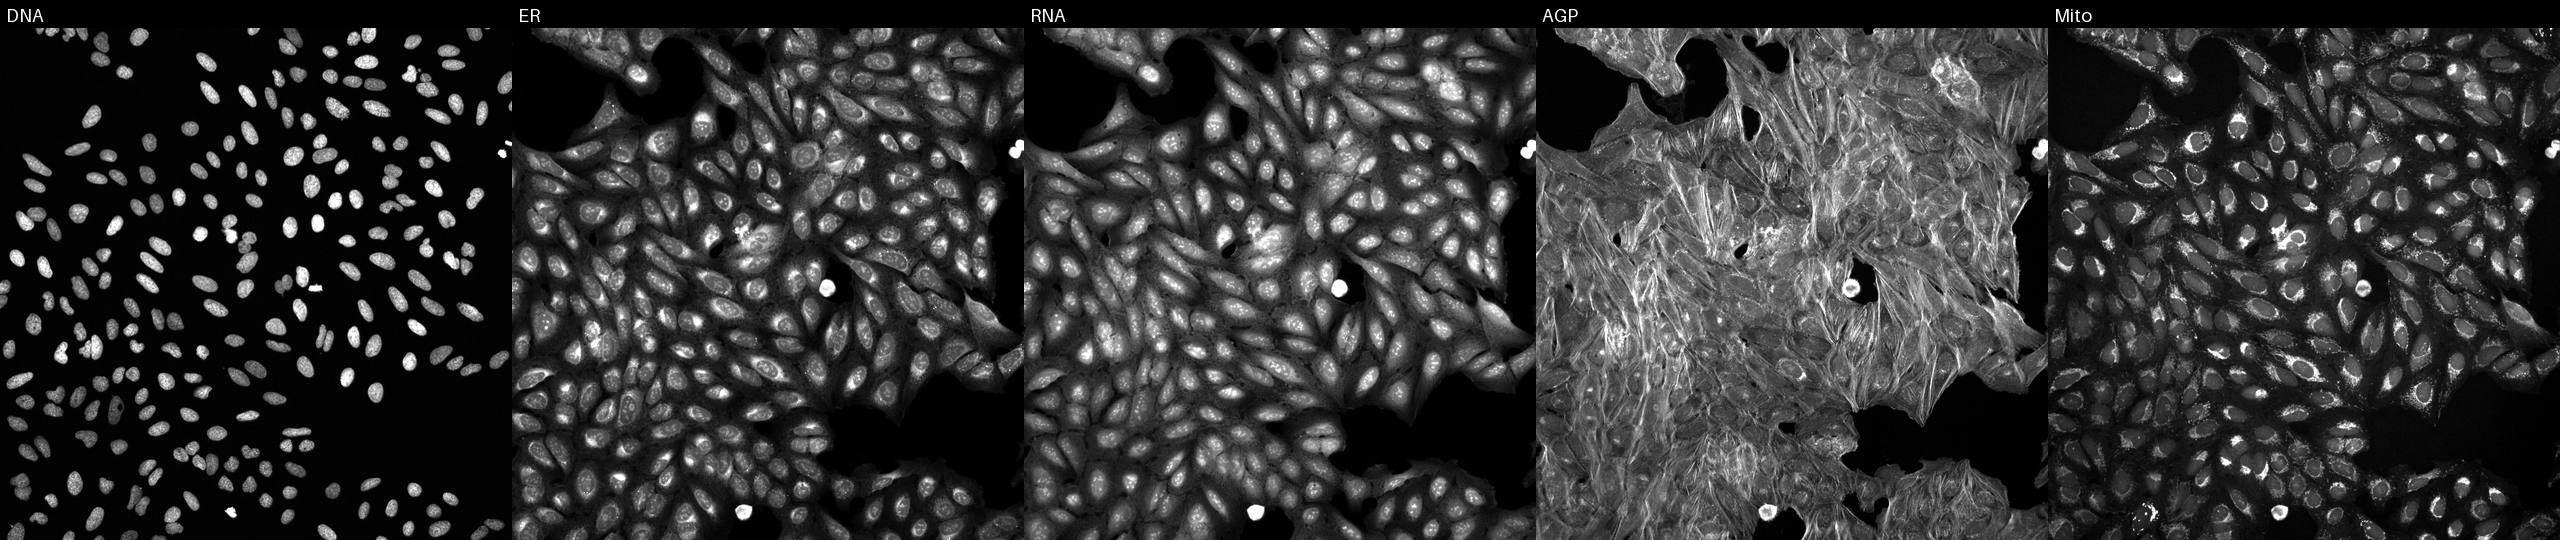
Panels show, left to right, DNA (nuclei); ER (endoplasmic reticulum); RNA (nucleoli and cytoplasmic RNA); AGP (actin cytoskeleton, Golgi, and plasma membrane); Mito (mitochondria). U2OS osteosarcoma cells exposed to a small-molecule compound (InChIKey LRLKUFNCFJMYFH-UHFFFAOYSA-N) [SMILES: Cc1oc2ncnc(N3CCCCC3)c2c1C(=O)Nc1ccccc1] (JUMP id JCP2022_051280). Cell Painting assay, JUMP-CP dataset. Source 6, plate 110000293082, well M03.